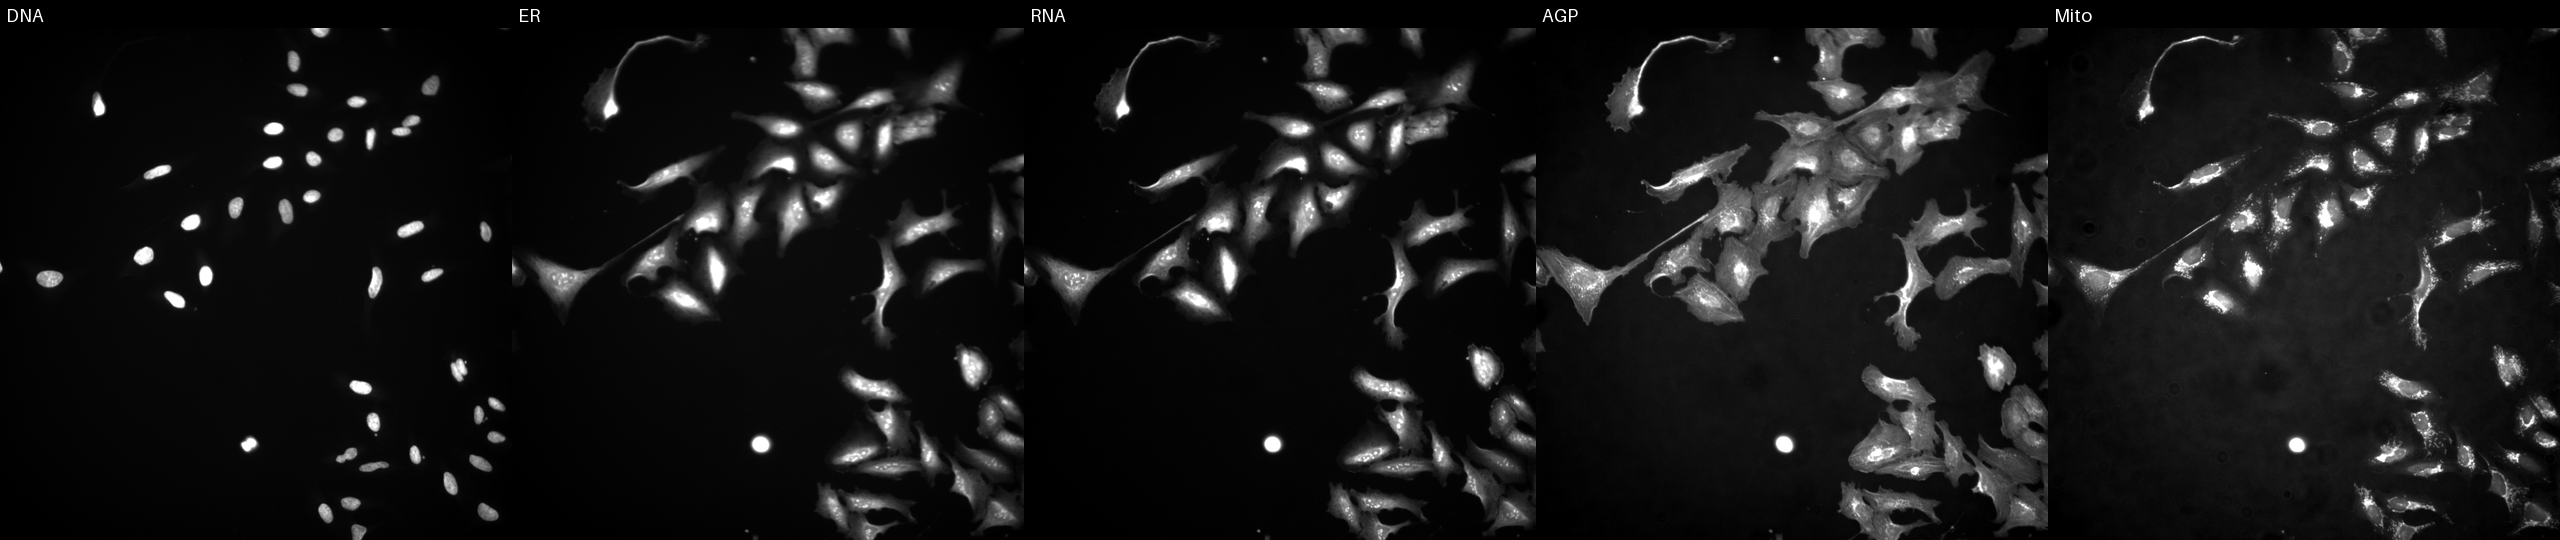
U2OS cells, Cell Painting assay, transduced with an ORF construct for ZNF281. The five panels, left to right, show DNA, ER, RNA, AGP, and Mito. Each panel is percentile-stretched 16-bit fluorescence. Source 4, plate BR00117035, well B08.